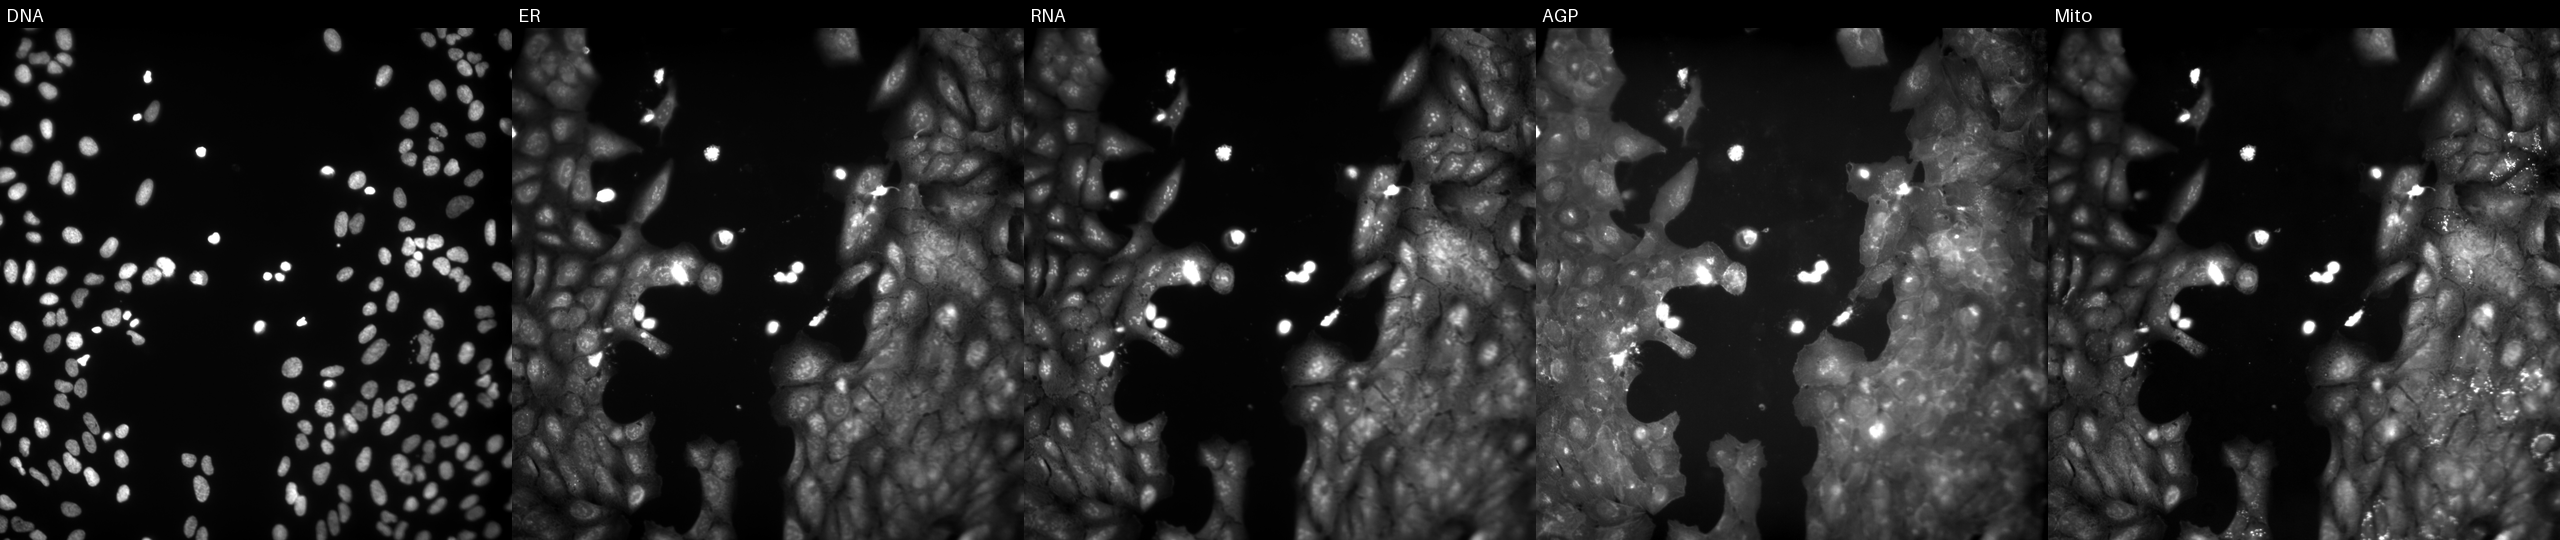
JUMP Cell Painting — COMPOUND plate. U2OS cells perturbed with a small-molecule compound (InChIKey DEOHLIFPIZMPNM-UHFFFAOYSA-N) (JUMP id JCP2022_015406). Panels show, left to right, DNA, ER, RNA, AGP, and Mito.